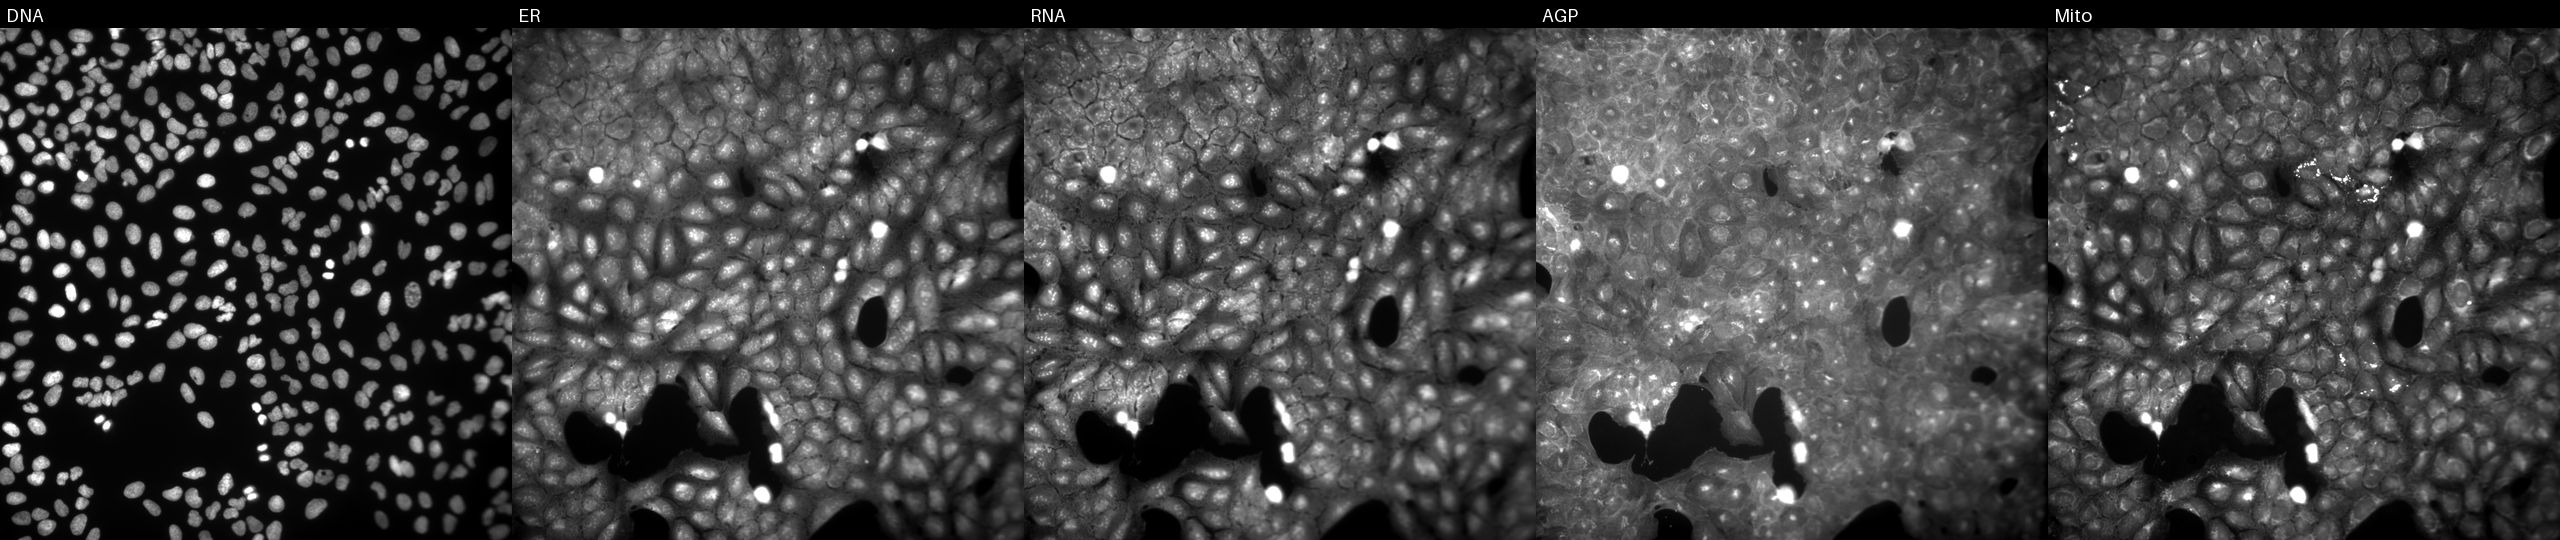
U2OS cells, Cell Painting assay, perturbed with a small-molecule compound (InChIKey KLLIJPYXPSRAHH-UHFFFAOYSA-N). Panels show, left to right, Hoechst 33342, concanavalin A, SYTO 14, phalloidin and WGA, MitoTracker. Each panel is percentile-stretched 16-bit fluorescence.